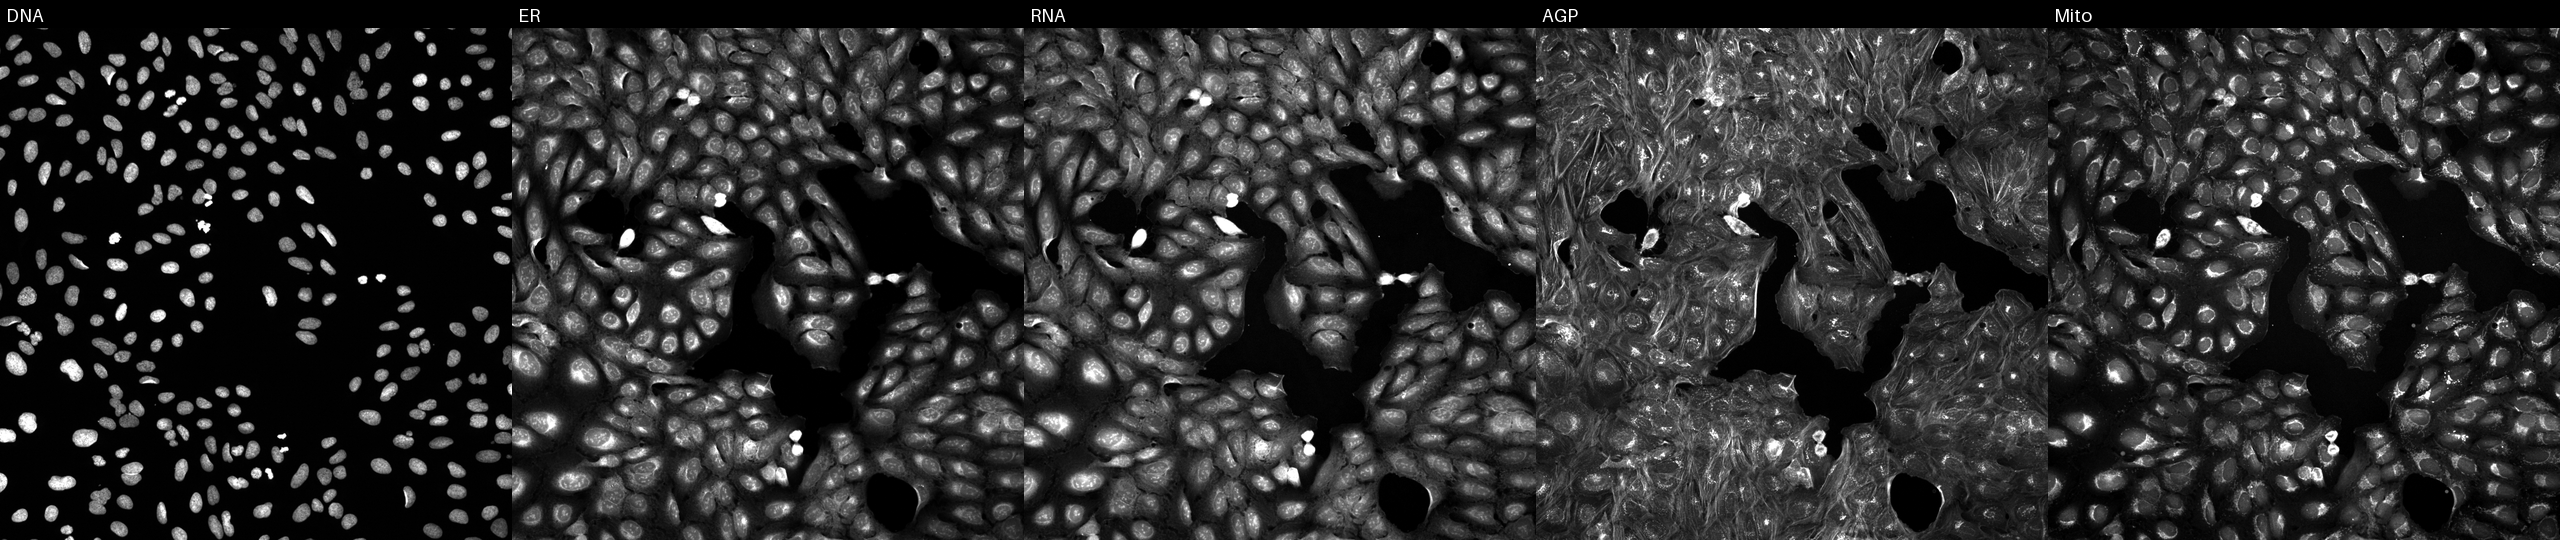
JUMP Cell Painting — TARGET2 plate. U2OS cells treated with a small-molecule compound (InChIKey LQERMDXPGNOJCT-UHFFFAOYSA-N). From left to right: Hoechst 33342, concanavalin A, SYTO 14, phalloidin and WGA, MitoTracker.